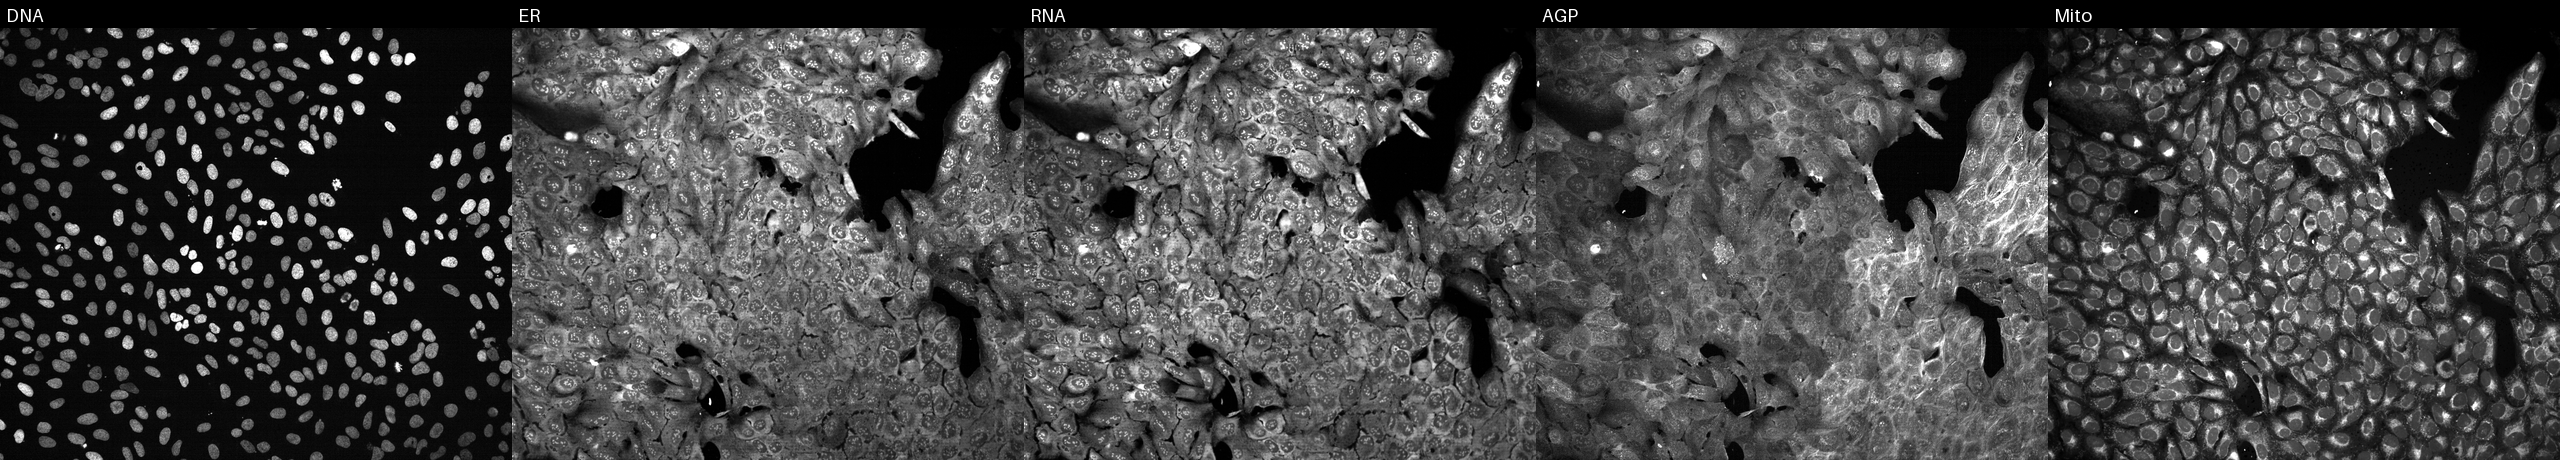
Five-channel Cell Painting image of U2OS cells with IL12RB2 knocked out by CRISPR. Panels show, left to right, Hoechst 33342, concanavalin A, SYTO 14, phalloidin and WGA, MitoTracker. Source 13, plate CP-CC9-R2-01, well O17.